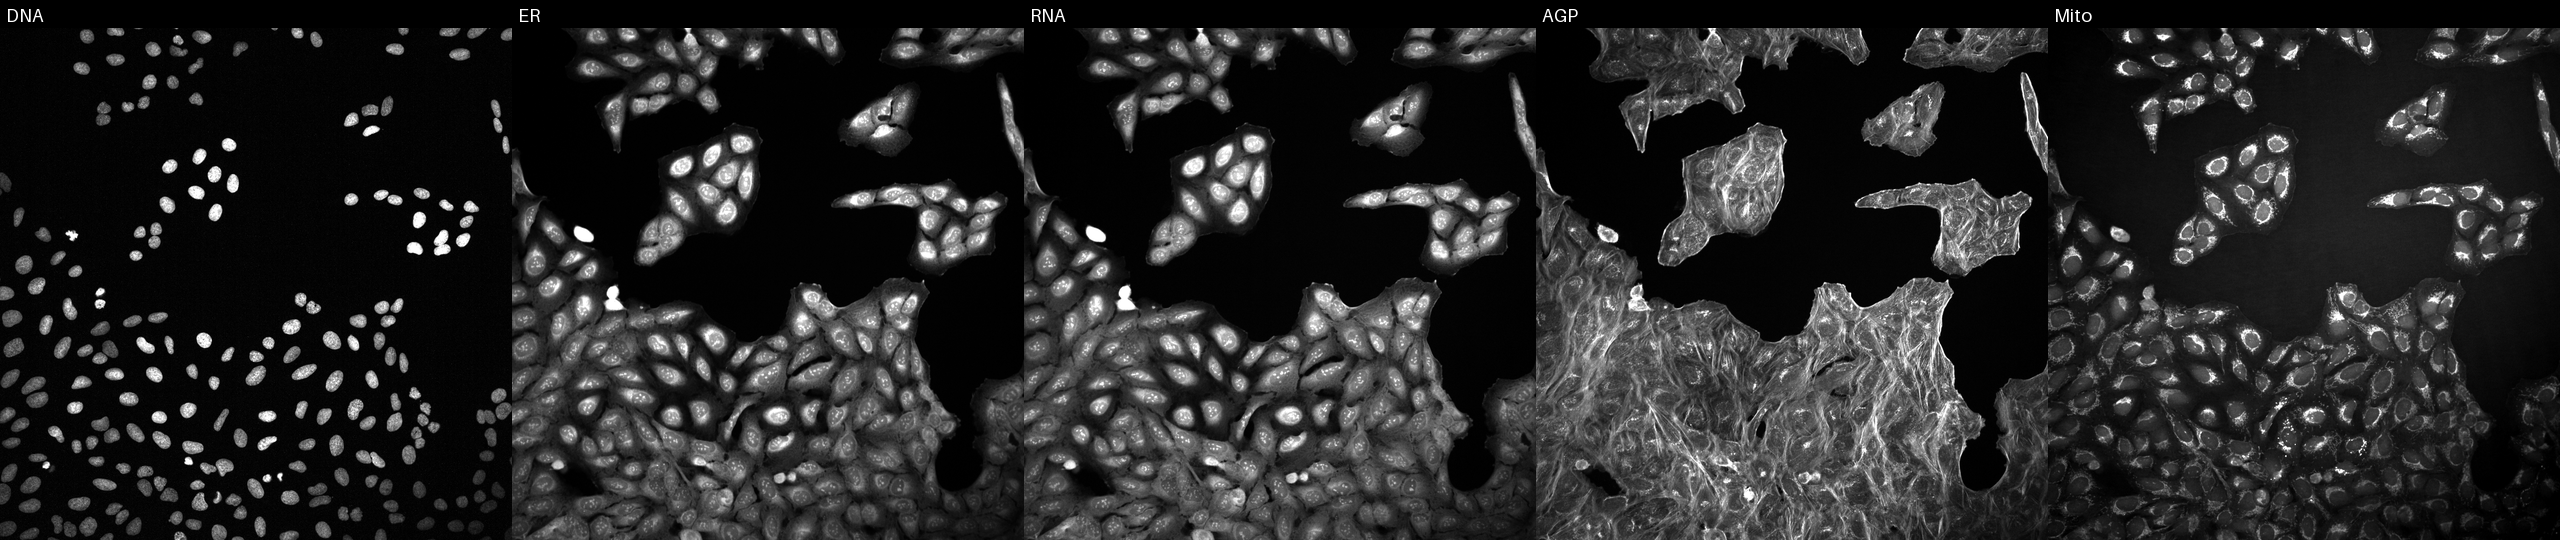
Five-channel Cell Painting image of U2OS cells treated with a small-molecule compound [SMILES: O=C(COc1ncnc2ccc(Br)cc12)N1CCN(C(=O)c2ccco2)CC1]. Channels (left→right): Hoechst 33342, concanavalin A, SYTO 14, phalloidin and WGA, MitoTracker.